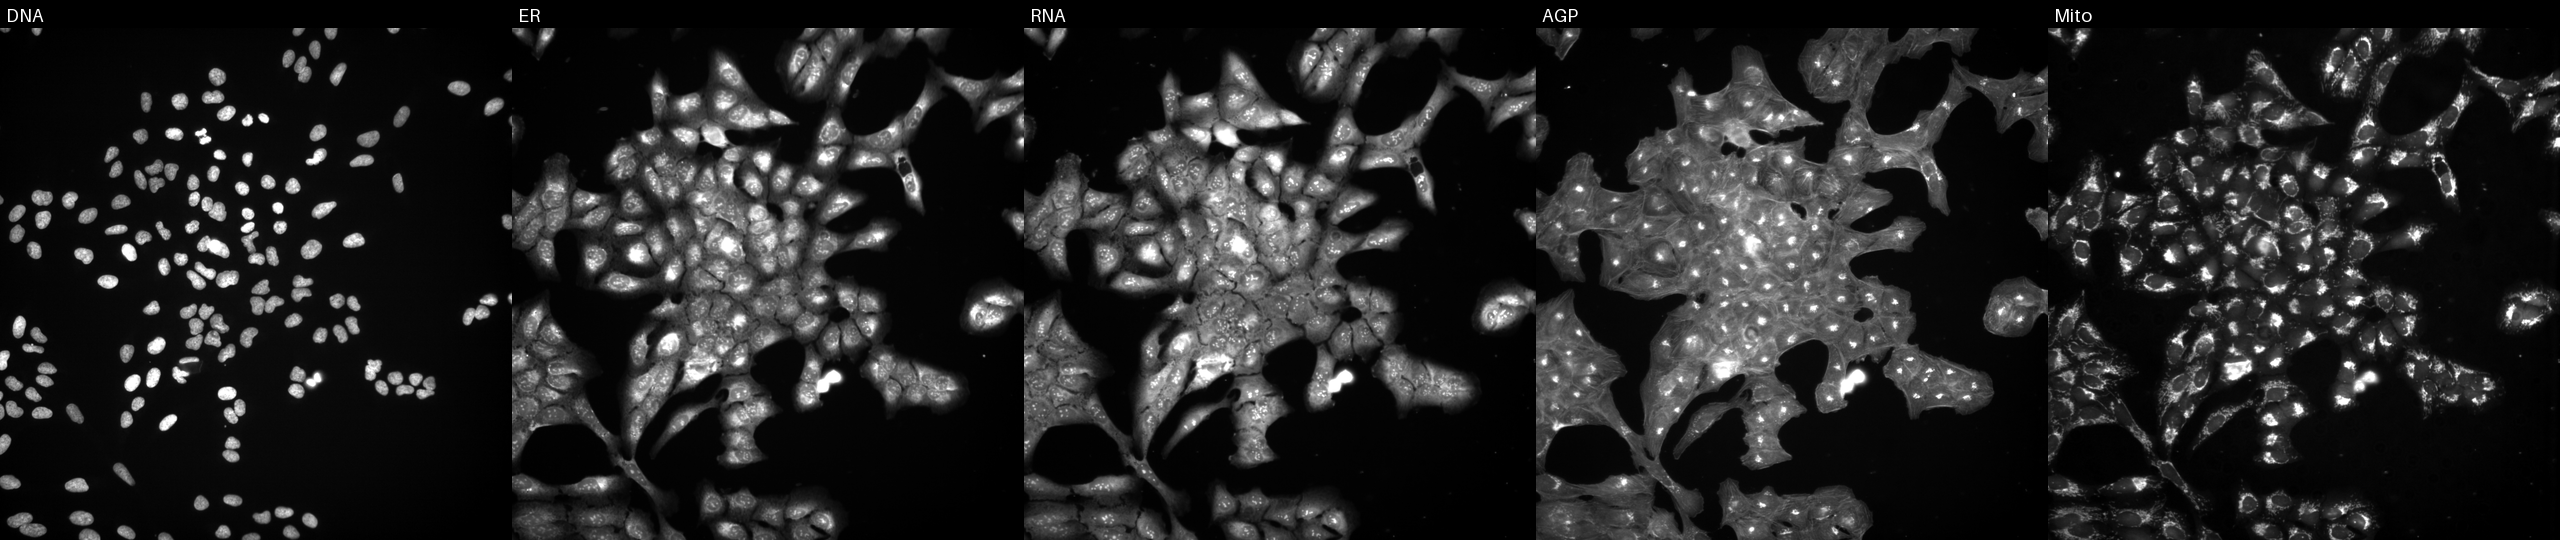
JUMP Cell Painting — COMPOUND plate. U2OS cells treated with a small-molecule compound (InChIKey IHBPDBWWLZDUSV-UHFFFAOYSA-N) (JUMP id JCP2022_035013). From left to right: DNA (nuclei); ER (endoplasmic reticulum); RNA (nucleoli and cytoplasmic RNA); AGP (actin cytoskeleton, Golgi, and plasma membrane); Mito (mitochondria). Source 3, plate BR5867b3, well I03.